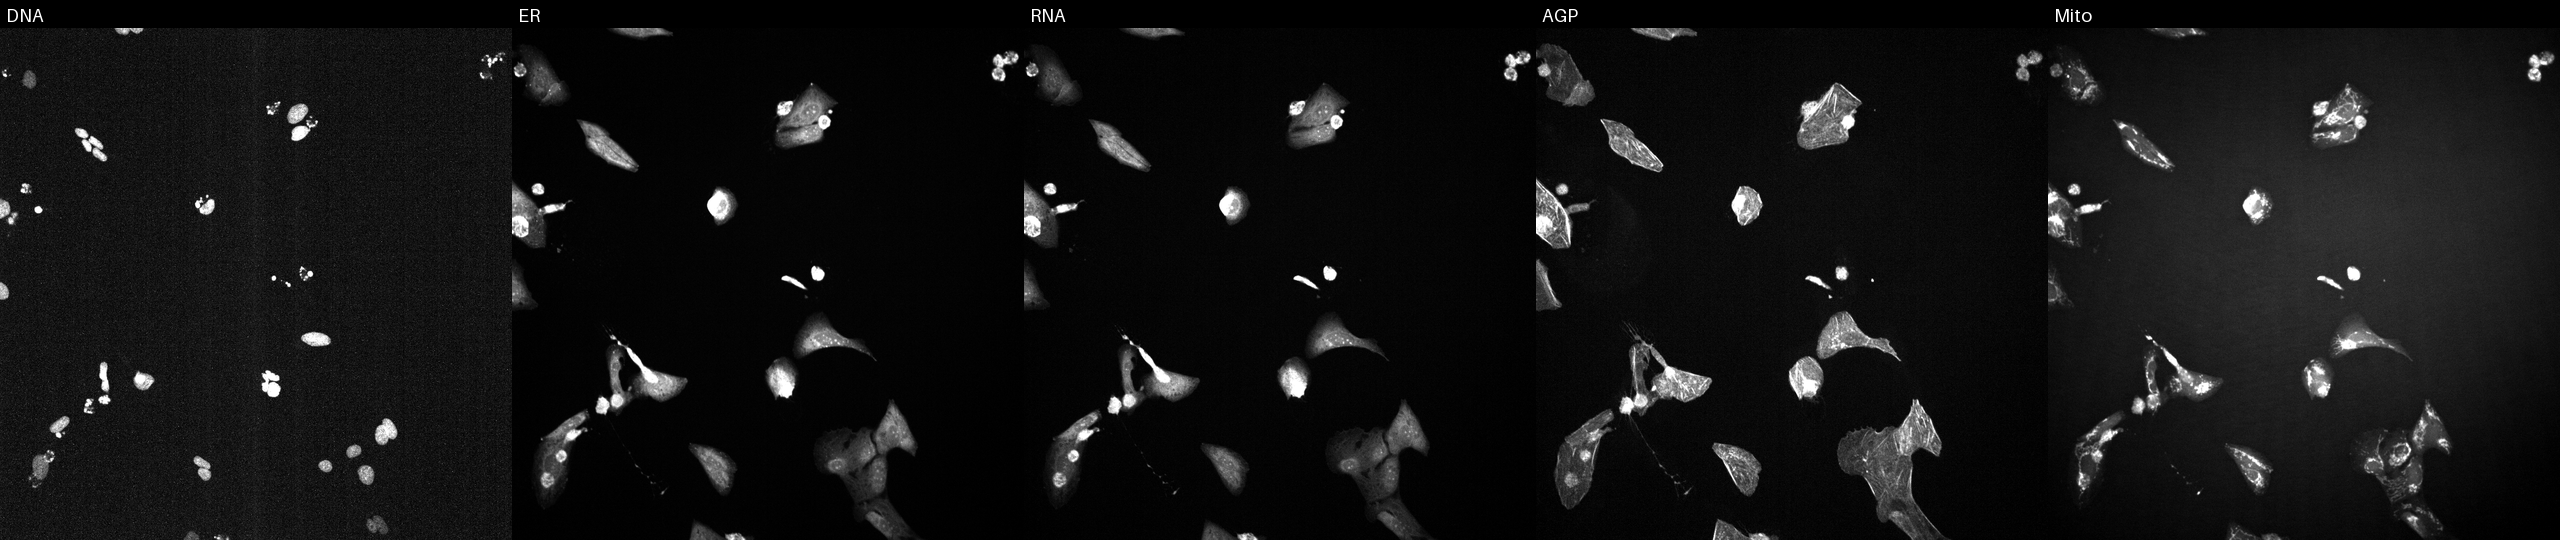
U2OS cells, Cell Painting assay, treated with a small-molecule compound (JUMP id JCP2022_100876). From left to right: Hoechst 33342, concanavalin A, SYTO 14, phalloidin and WGA, MitoTracker. Each panel is percentile-stretched 16-bit fluorescence.